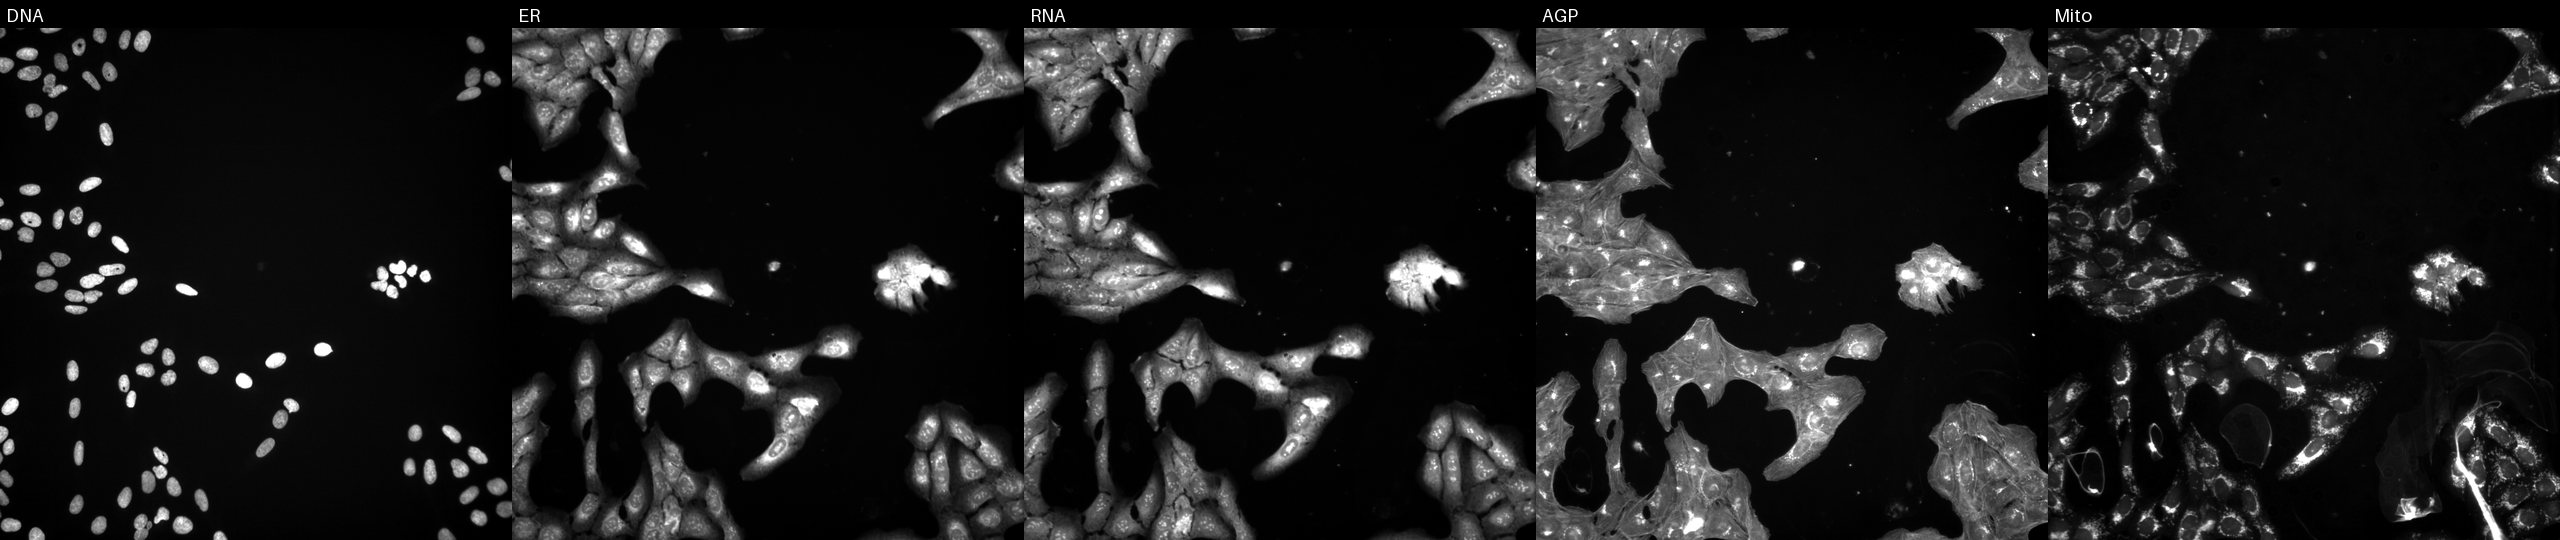
High-content fluorescence microscopy (Cell Painting). Cell line: U2OS. Perturbation: exposed to a small-molecule compound. Channels (left→right): DNA, ER, RNA, AGP, and Mito. Source 3, plate BR5867b3, well F04.